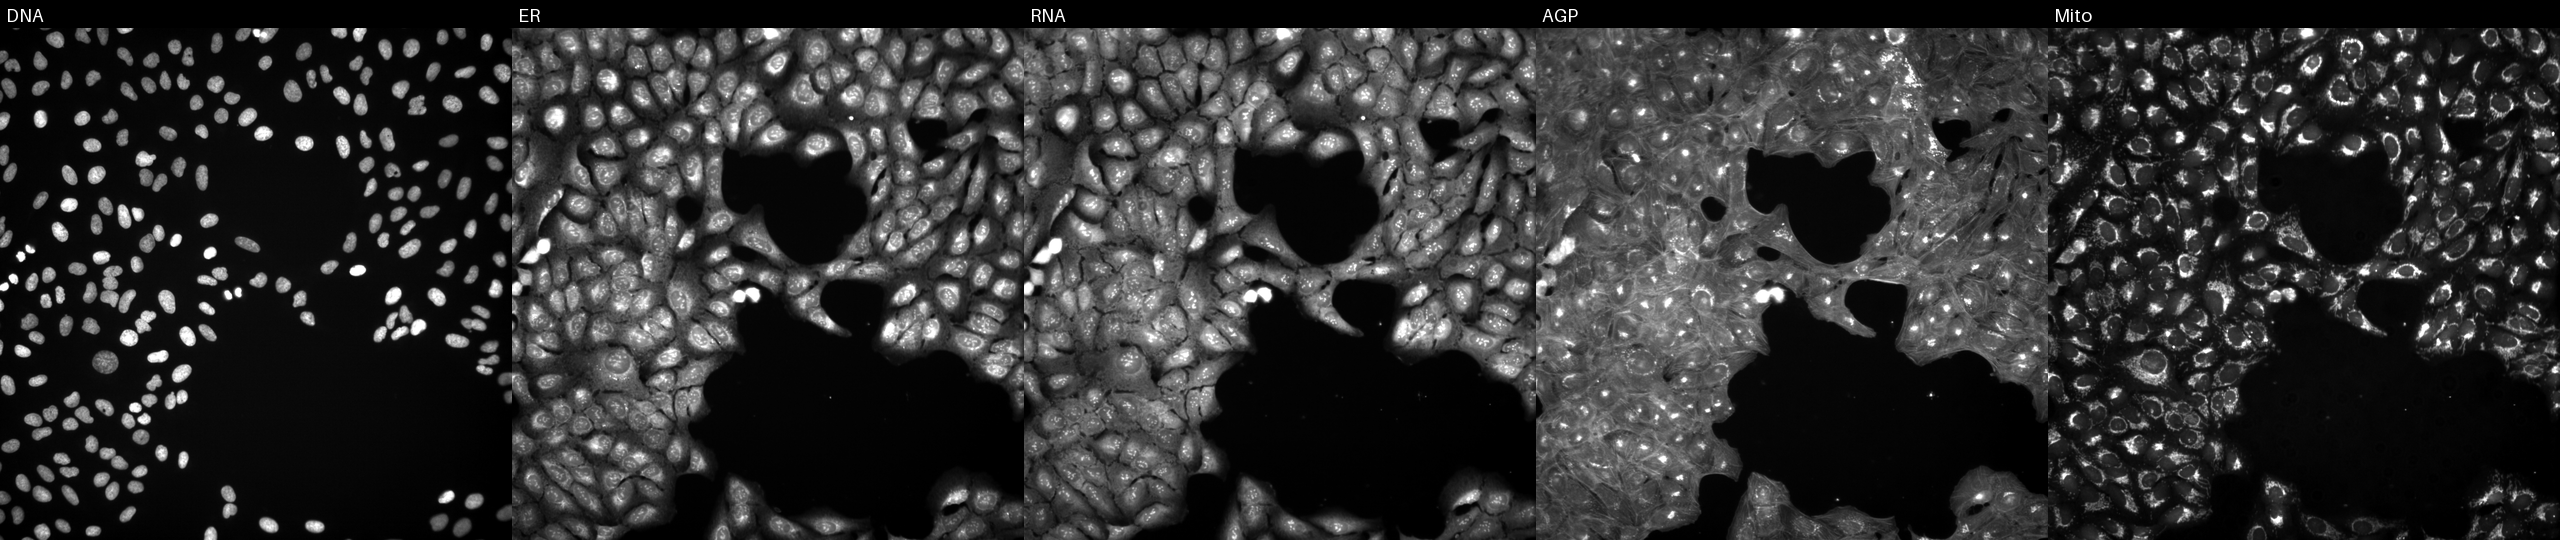
U2OS cells, Cell Painting assay, exposed to a small-molecule compound. Panels show, left to right, DNA (nuclei); ER (endoplasmic reticulum); RNA (nucleoli and cytoplasmic RNA); AGP (actin cytoskeleton, Golgi, and plasma membrane); Mito (mitochondria). Each panel is percentile-stretched 16-bit fluorescence.